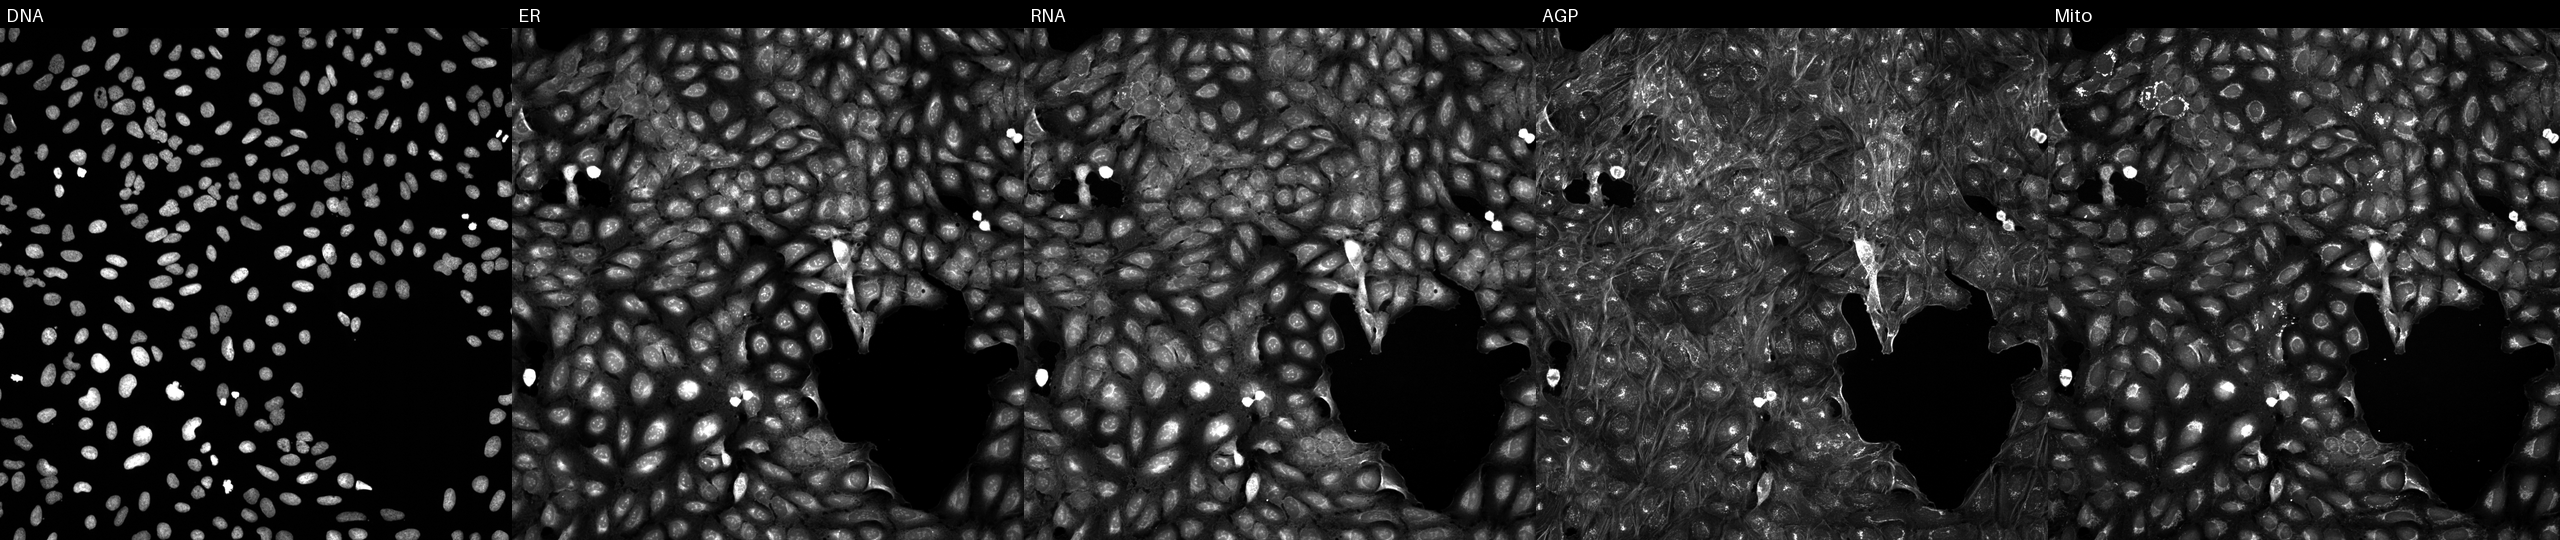
JUMP Cell Painting — COMPOUND plate. U2OS cells exposed to a small-molecule compound (InChIKey RHPPXZBRJWTYMJ-UHFFFAOYSA-N). Panels show, left to right, Hoechst 33342, concanavalin A, SYTO 14, phalloidin and WGA, MitoTracker. Source 5, plate APTJUM106, well C13.